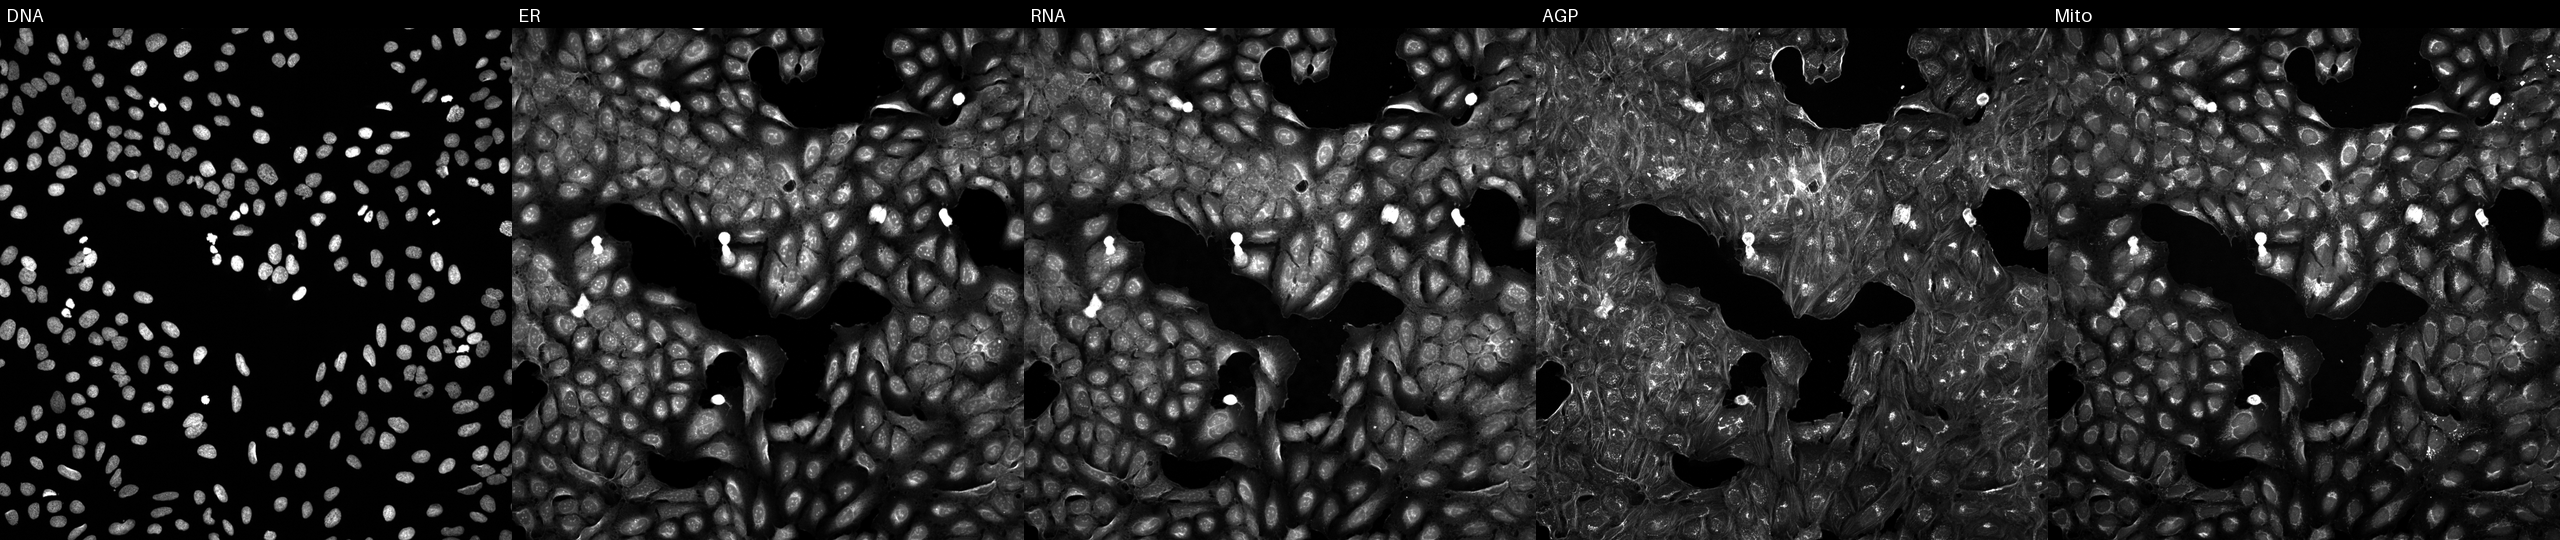
U2OS cells, Cell Painting assay, perturbed with a small-molecule compound (InChIKey WEKYEHDLYDAHKQ-UHFFFAOYSA-N) (JUMP id JCP2022_098216). Panels show, left to right, Hoechst 33342, concanavalin A, SYTO 14, phalloidin and WGA, MitoTracker. Each panel is percentile-stretched 16-bit fluorescence.